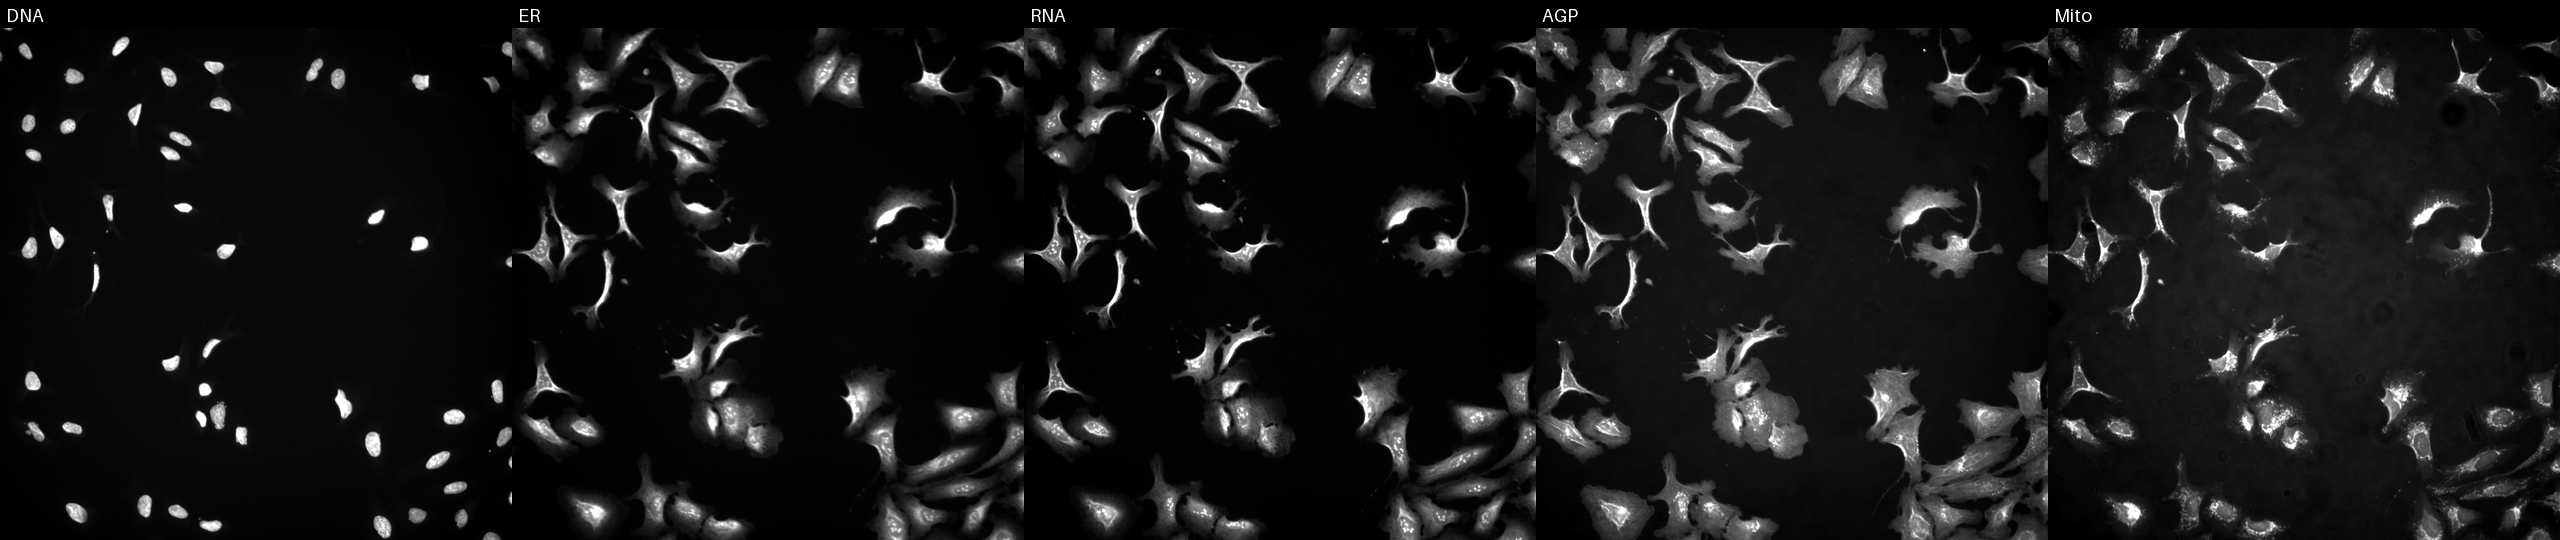
Five-channel Cell Painting image of U2OS cells transduced with an ORF construct for PCID2. The five panels, left to right, show DNA (nuclei); ER (endoplasmic reticulum); RNA (nucleoli and cytoplasmic RNA); AGP (actin cytoskeleton, Golgi, and plasma membrane); Mito (mitochondria). Source 4, plate BR00124787, well K09.